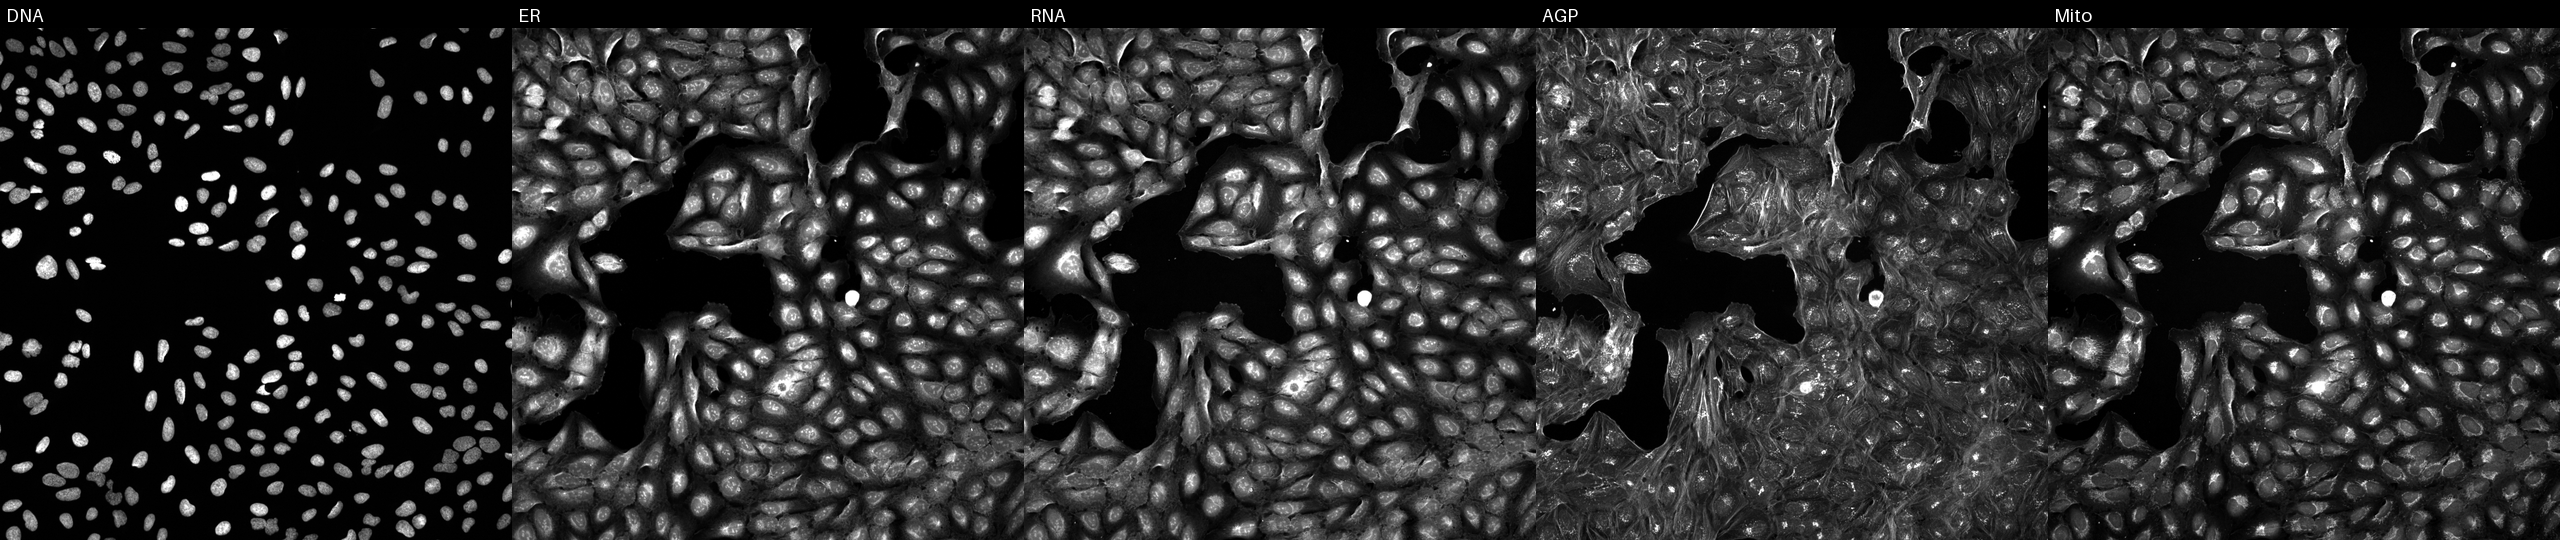
Five-channel Cell Painting image of U2OS cells exposed to a small-molecule compound (InChIKey MOOPMSLTPQTIAW-UHFFFAOYSA-N) [SMILES: Cc1cccn2c(=O)cc(CN3CCOC(c4ccc(F)cc4)C3)nc12]. From left to right: DNA, ER, RNA, AGP, and Mito. Source 5, plate APTJUM105, well J15.